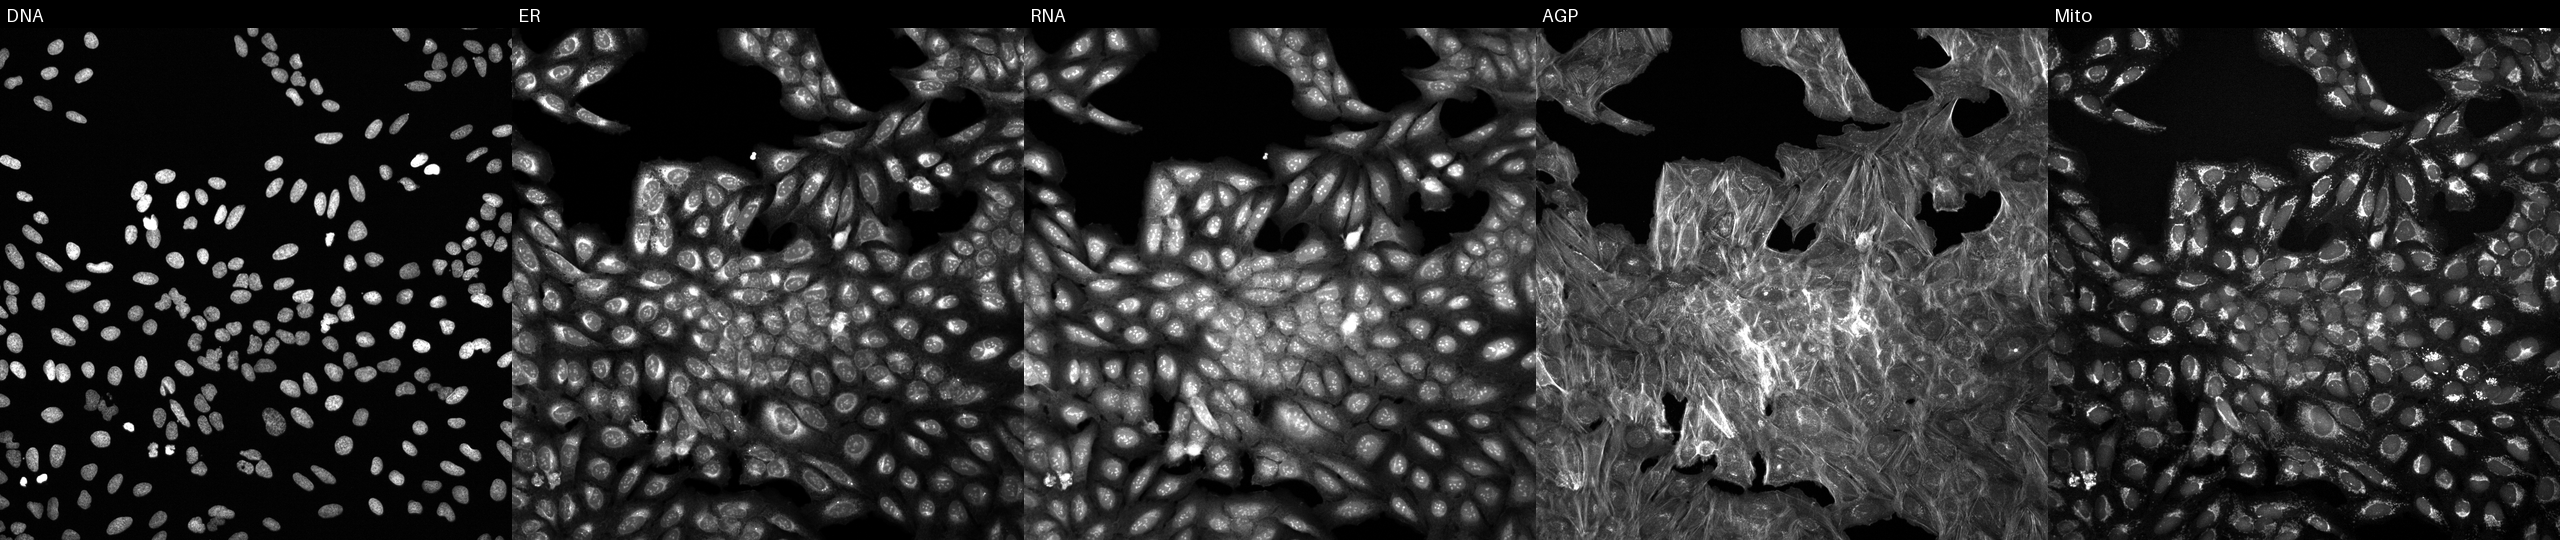
The five panels, left to right, show Hoechst 33342, concanavalin A, SYTO 14, phalloidin and WGA, MitoTracker. U2OS osteosarcoma cells perturbed with a small-molecule compound (InChIKey UZDORQWMYRRLQV-UHFFFAOYSA-N). Cell Painting assay, JUMP-CP dataset.